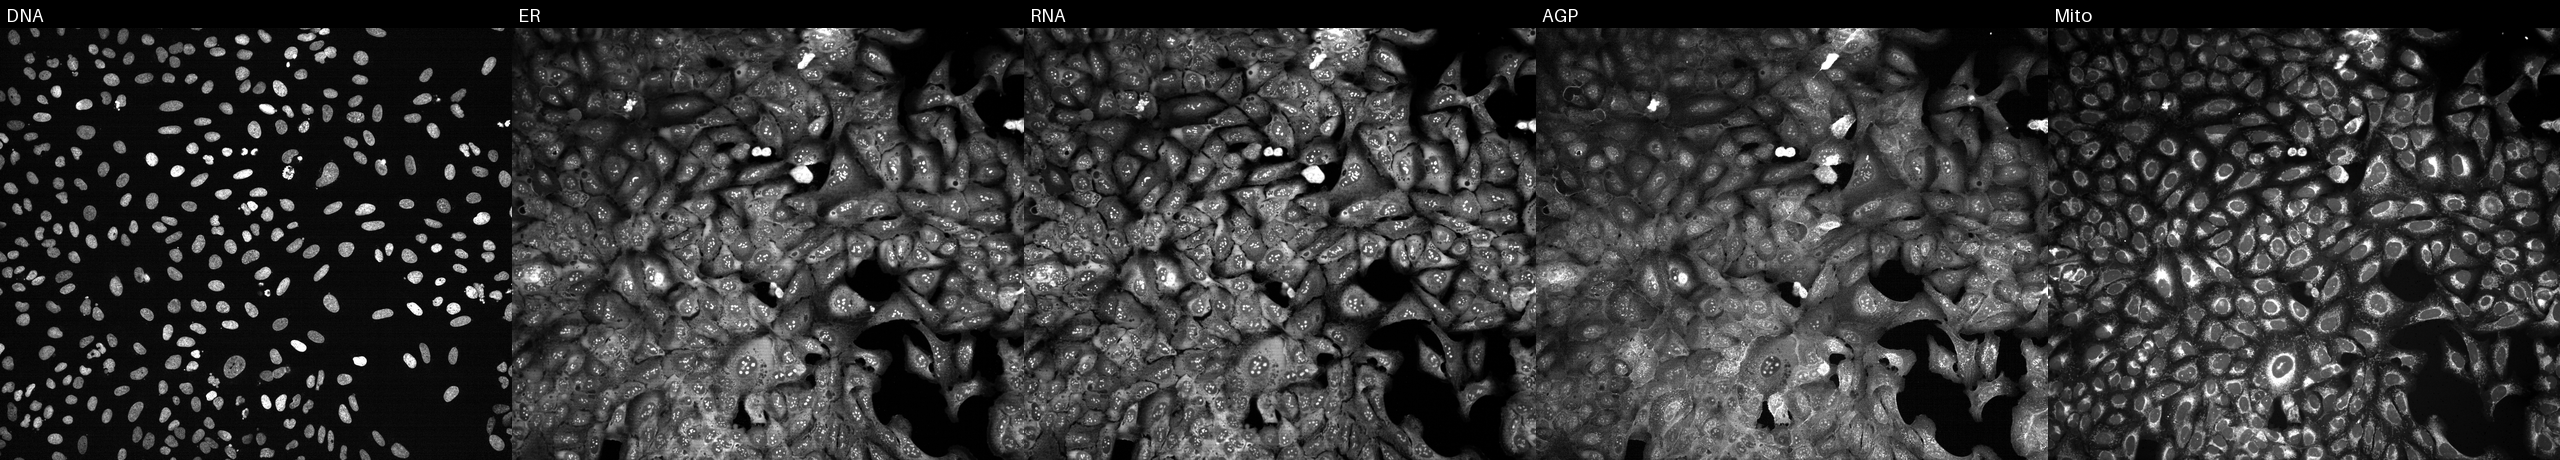
U2OS cells, Cell Painting assay, following CRISPR knockout of DAP3. Channels (left→right): DNA, ER, RNA, AGP, and Mito. Each panel is percentile-stretched 16-bit fluorescence.